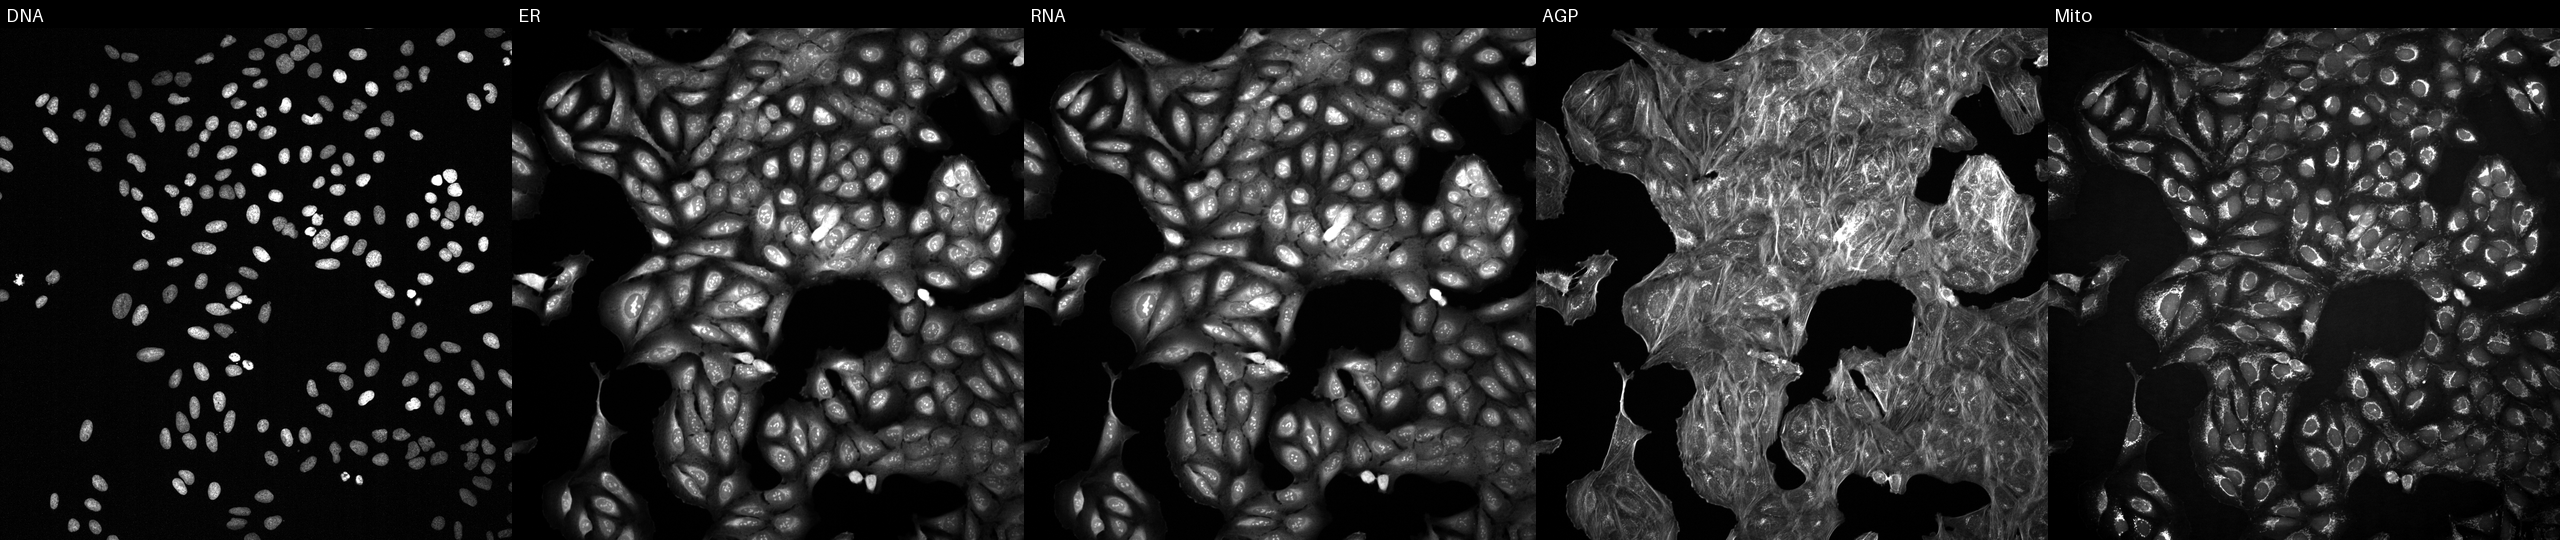
This image strip shows the five Cell Painting channels for a single field of U2OS cells perturbed with a small-molecule compound (InChIKey NRRUDOPMQYIGPF-UHFFFAOYSA-N) [SMILES: Cc1cccc2cc(CN(CCO)C(=O)Nc3ccccc3F)c(=O)[nH]c12]. From left to right: Hoechst 33342, concanavalin A, SYTO 14, phalloidin and WGA, MitoTracker. Source 2, plate 1053601756, well I11.